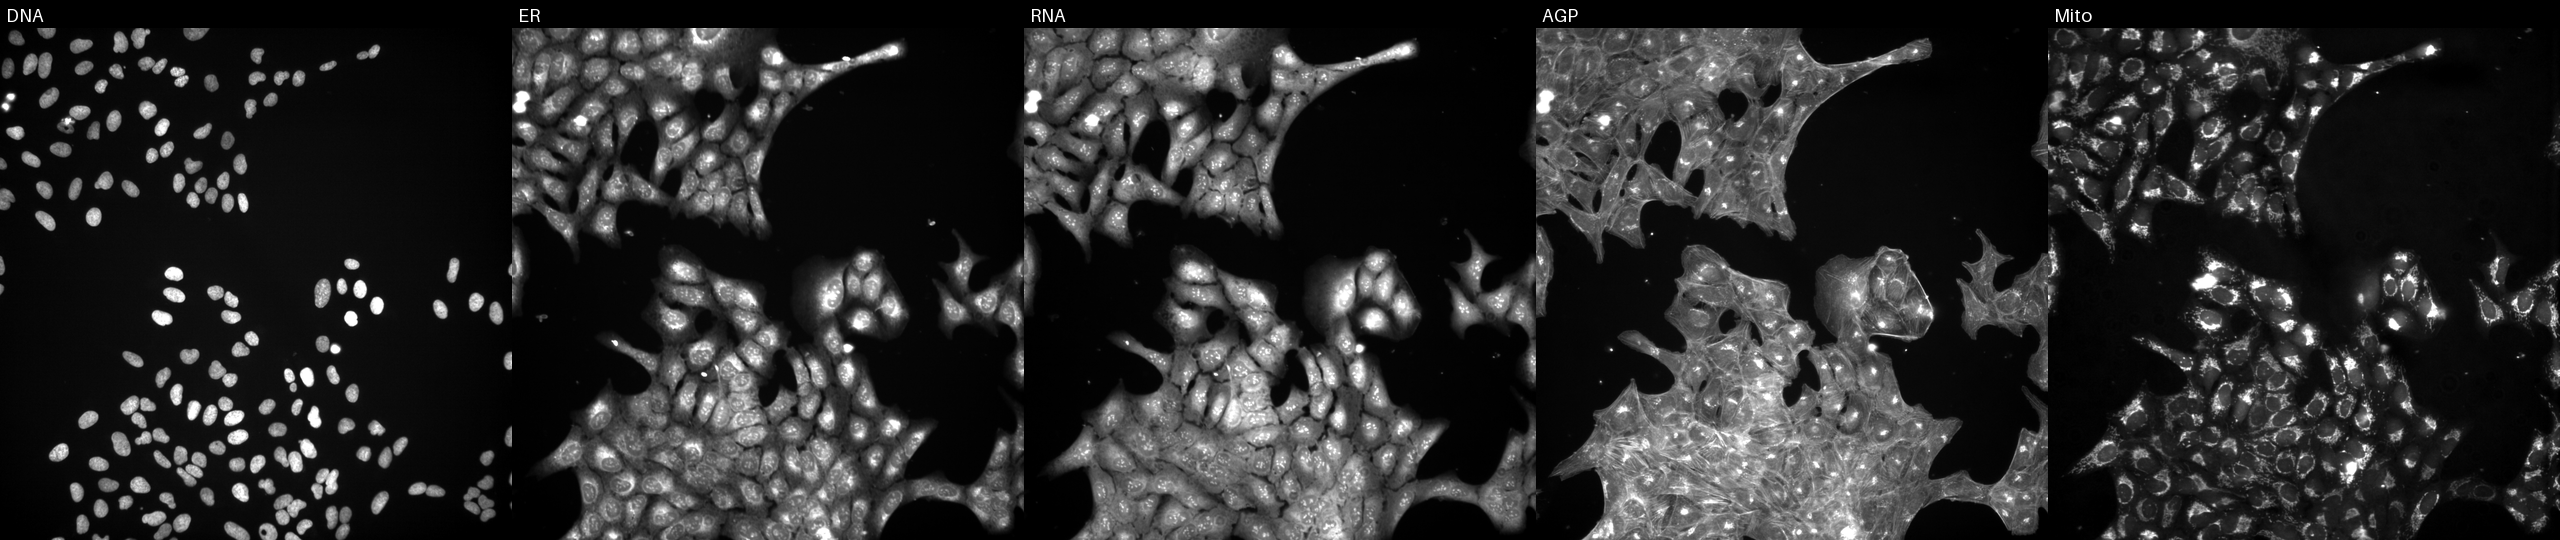
JUMP Cell Painting — TARGET2 plate. U2OS cells perturbed with a small-molecule compound (InChIKey NDNKNUMSTIMSHQ-UHFFFAOYSA-N). From left to right: Hoechst 33342, concanavalin A, SYTO 14, phalloidin and WGA, MitoTracker.